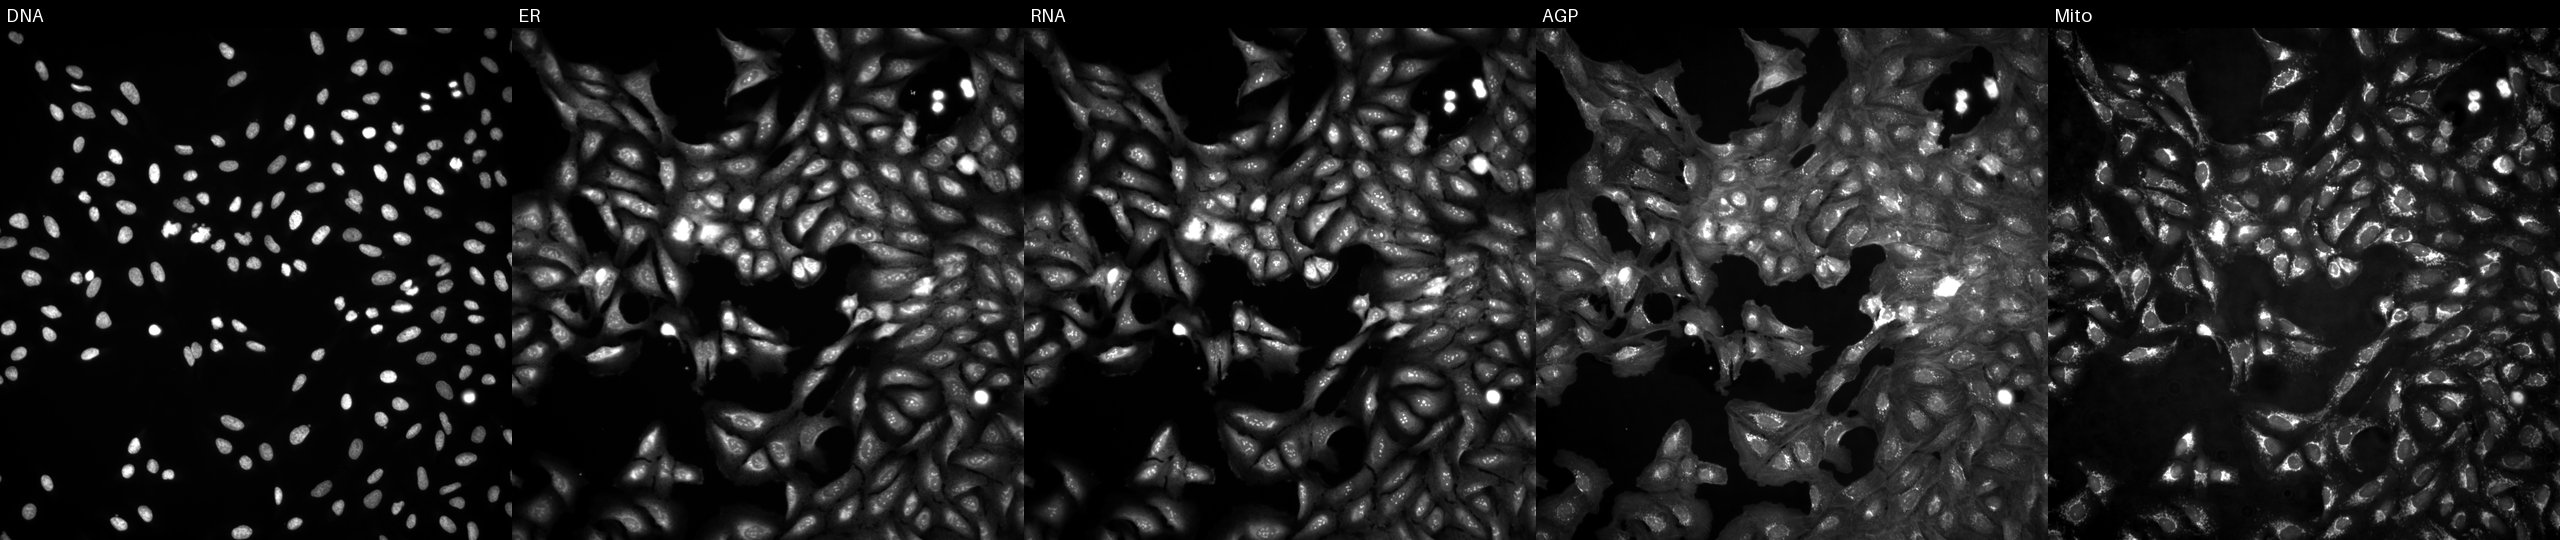
U2OS cells, Cell Painting assay, in an empty control well (no perturbation) (JUMP id JCP2022_999999). Panels show, left to right, DNA (nuclei); ER (endoplasmic reticulum); RNA (nucleoli and cytoplasmic RNA); AGP (actin cytoskeleton, Golgi, and plasma membrane); Mito (mitochondria). Each panel is percentile-stretched 16-bit fluorescence. Source 4, plate BR00124793, well N05.